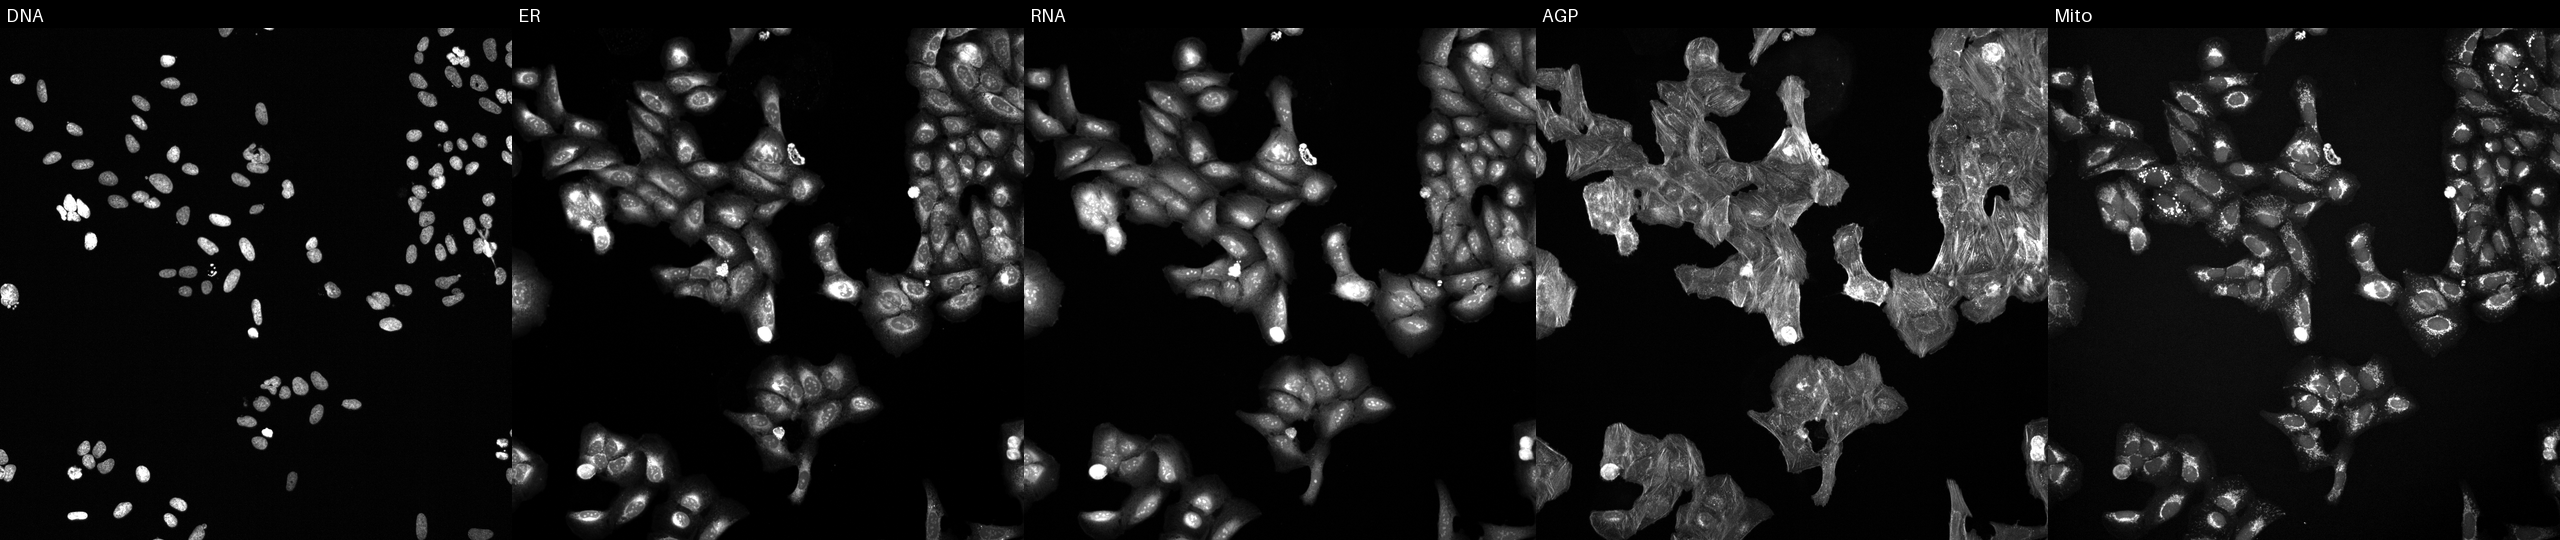
U2OS cells, Cell Painting assay, treated with a small-molecule compound. The five panels, left to right, show DNA (nuclei); ER (endoplasmic reticulum); RNA (nucleoli and cytoplasmic RNA); AGP (actin cytoskeleton, Golgi, and plasma membrane); Mito (mitochondria). Each panel is percentile-stretched 16-bit fluorescence.